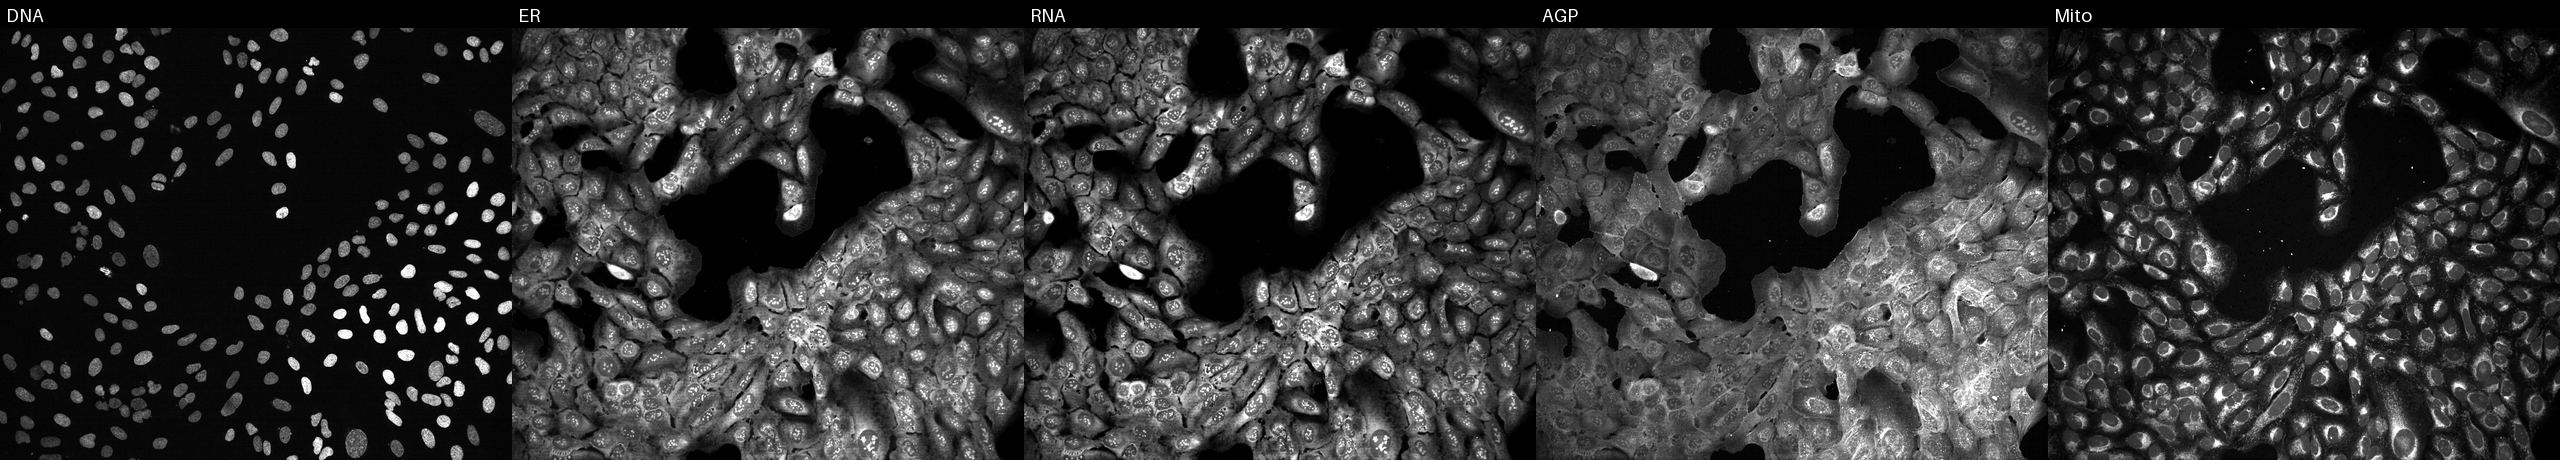
This image strip shows the five Cell Painting channels for a single field of U2OS cells CRISPR-edited to disrupt ERCC4 (JUMP id JCP2022_802167). Channels (left→right): Hoechst 33342, concanavalin A, SYTO 14, phalloidin and WGA, MitoTracker.